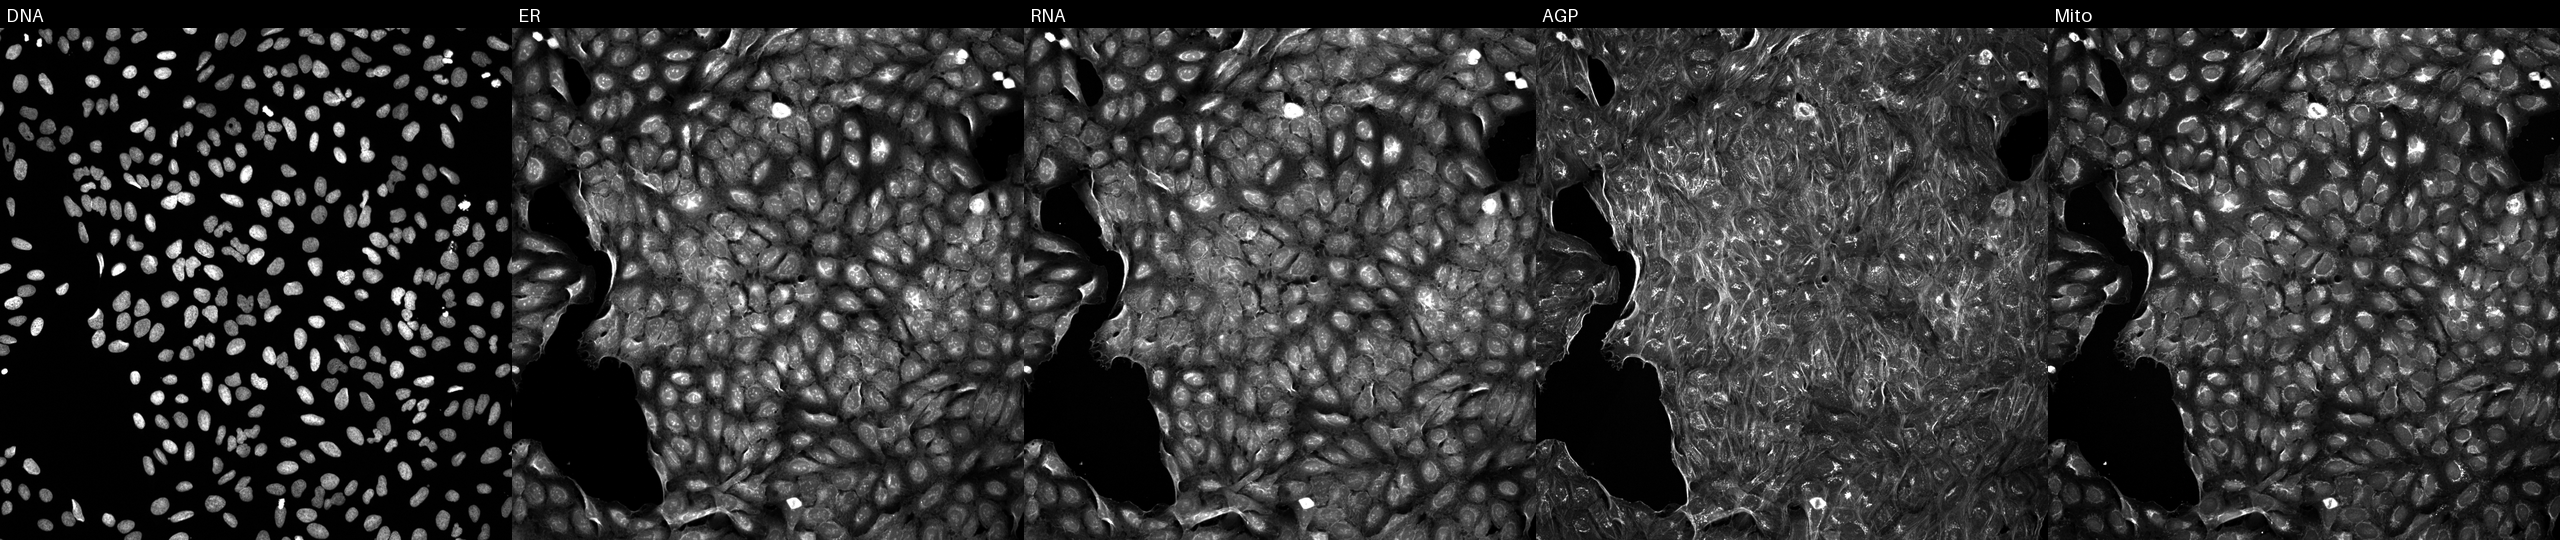
U2OS cells, Cell Painting assay, exposed to a small-molecule compound (InChIKey VFQXKRJUHWOJGN-UHFFFAOYSA-N) (JUMP id JCP2022_093656). The five panels, left to right, show DNA (nuclei); ER (endoplasmic reticulum); RNA (nucleoli and cytoplasmic RNA); AGP (actin cytoskeleton, Golgi, and plasma membrane); Mito (mitochondria). Each panel is percentile-stretched 16-bit fluorescence.